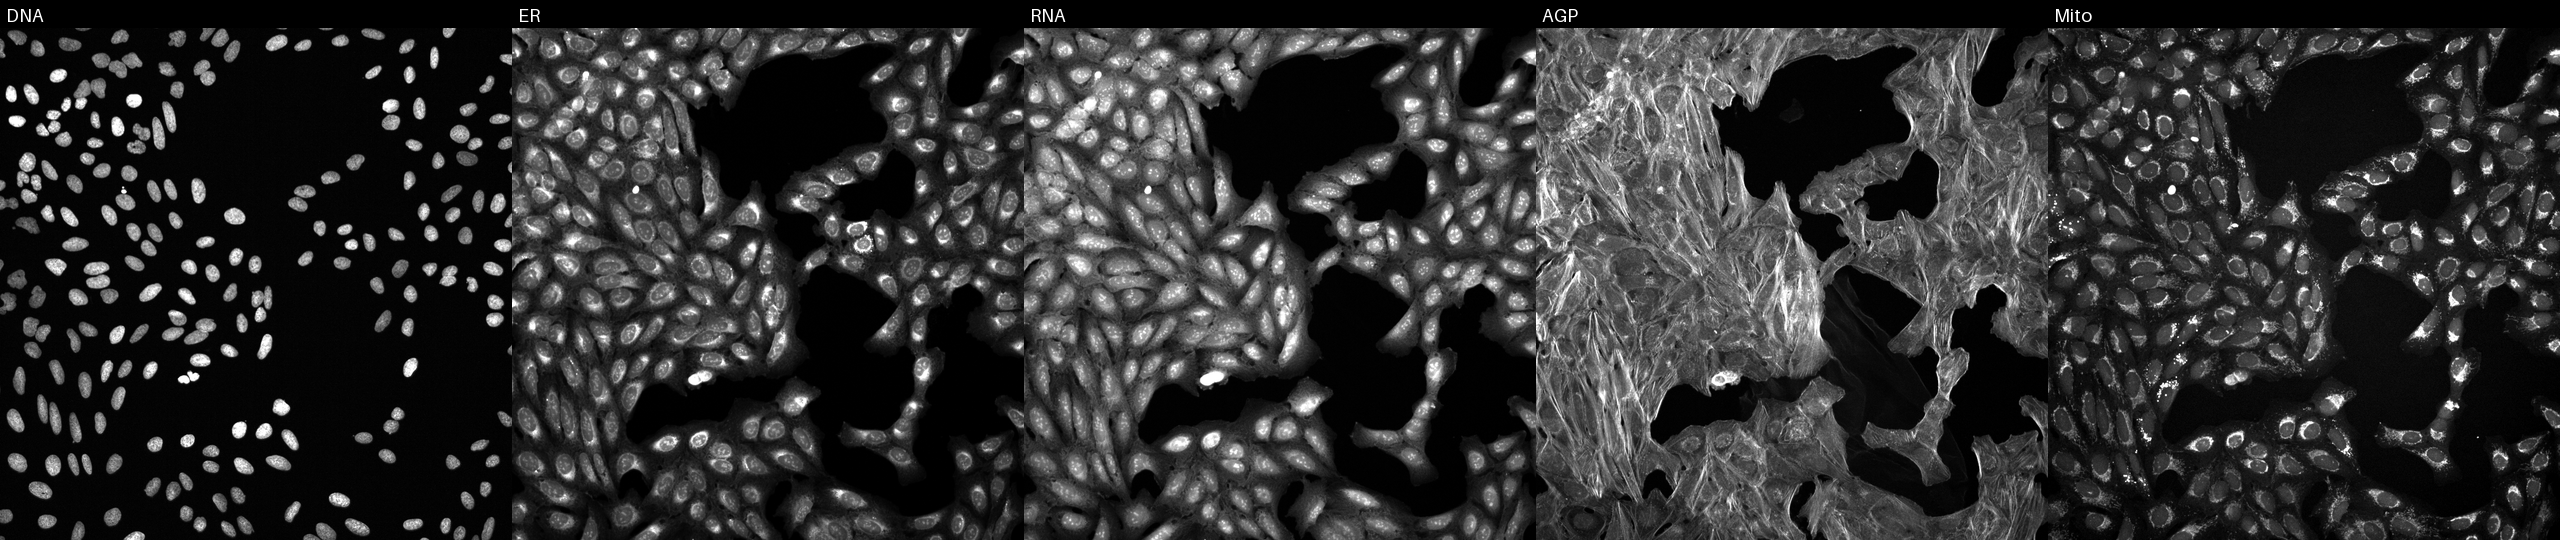
JUMP Cell Painting — TARGET2 plate. U2OS cells treated with DMSO vehicle only (negative control) (JUMP id JCP2022_033924). Channels (left→right): DNA (nuclei); ER (endoplasmic reticulum); RNA (nucleoli and cytoplasmic RNA); AGP (actin cytoskeleton, Golgi, and plasma membrane); Mito (mitochondria). Source 6, plate 110000293081, well K07.